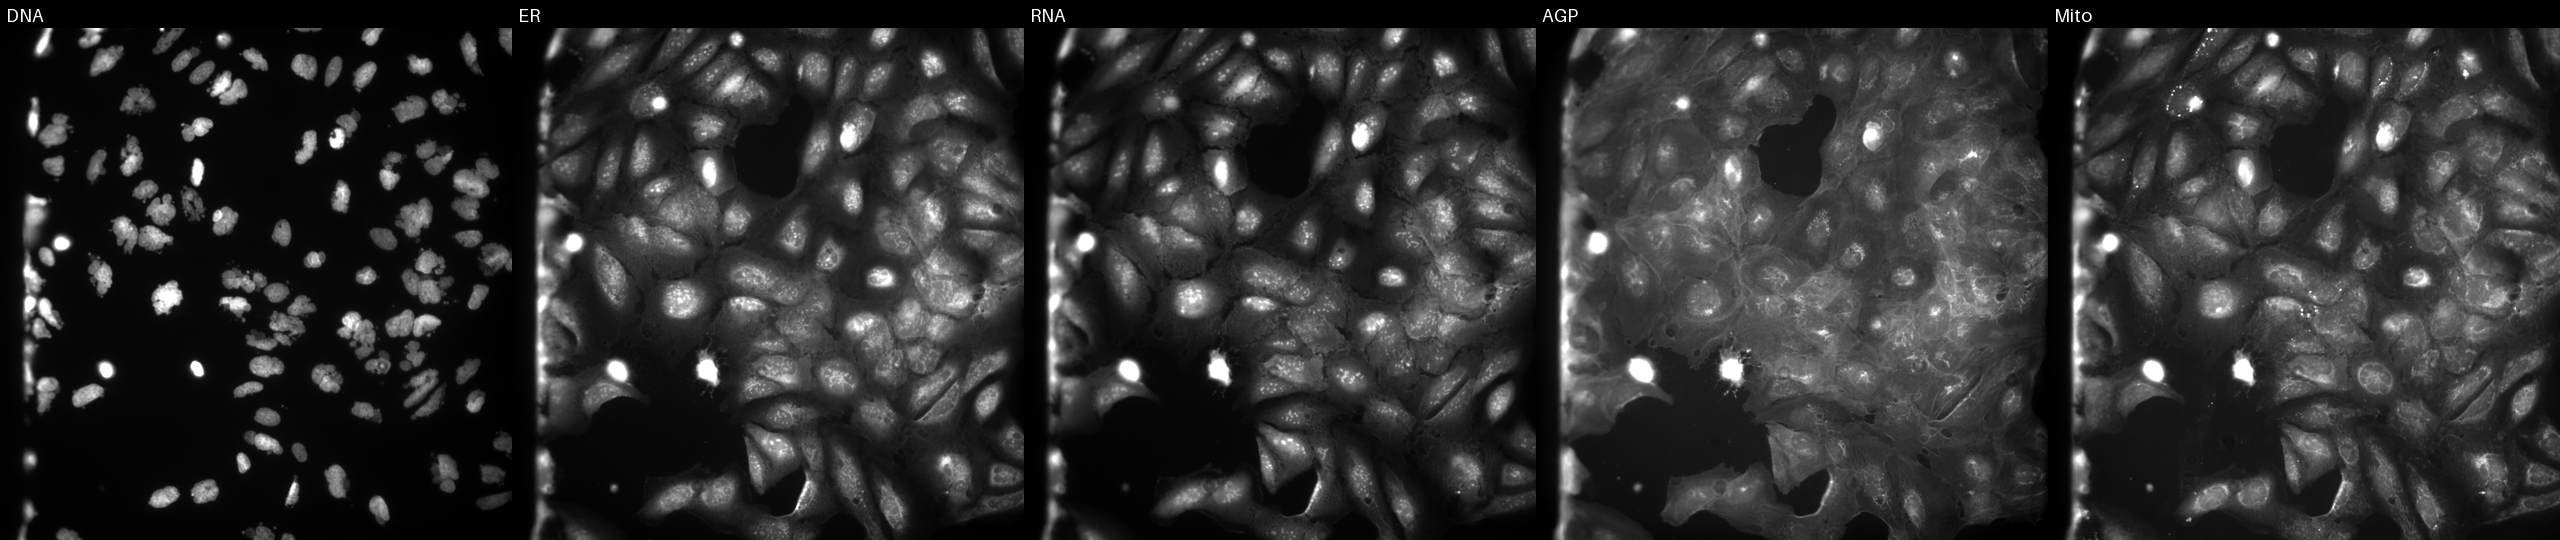
Channels (left→right): Hoechst 33342, concanavalin A, SYTO 14, phalloidin and WGA, MitoTracker. U2OS osteosarcoma cells treated with AMG900 (positive-control compound) (JUMP id JCP2022_037716). Cell Painting assay, JUMP-CP dataset. Source 9, plate GR00003382, well R01.